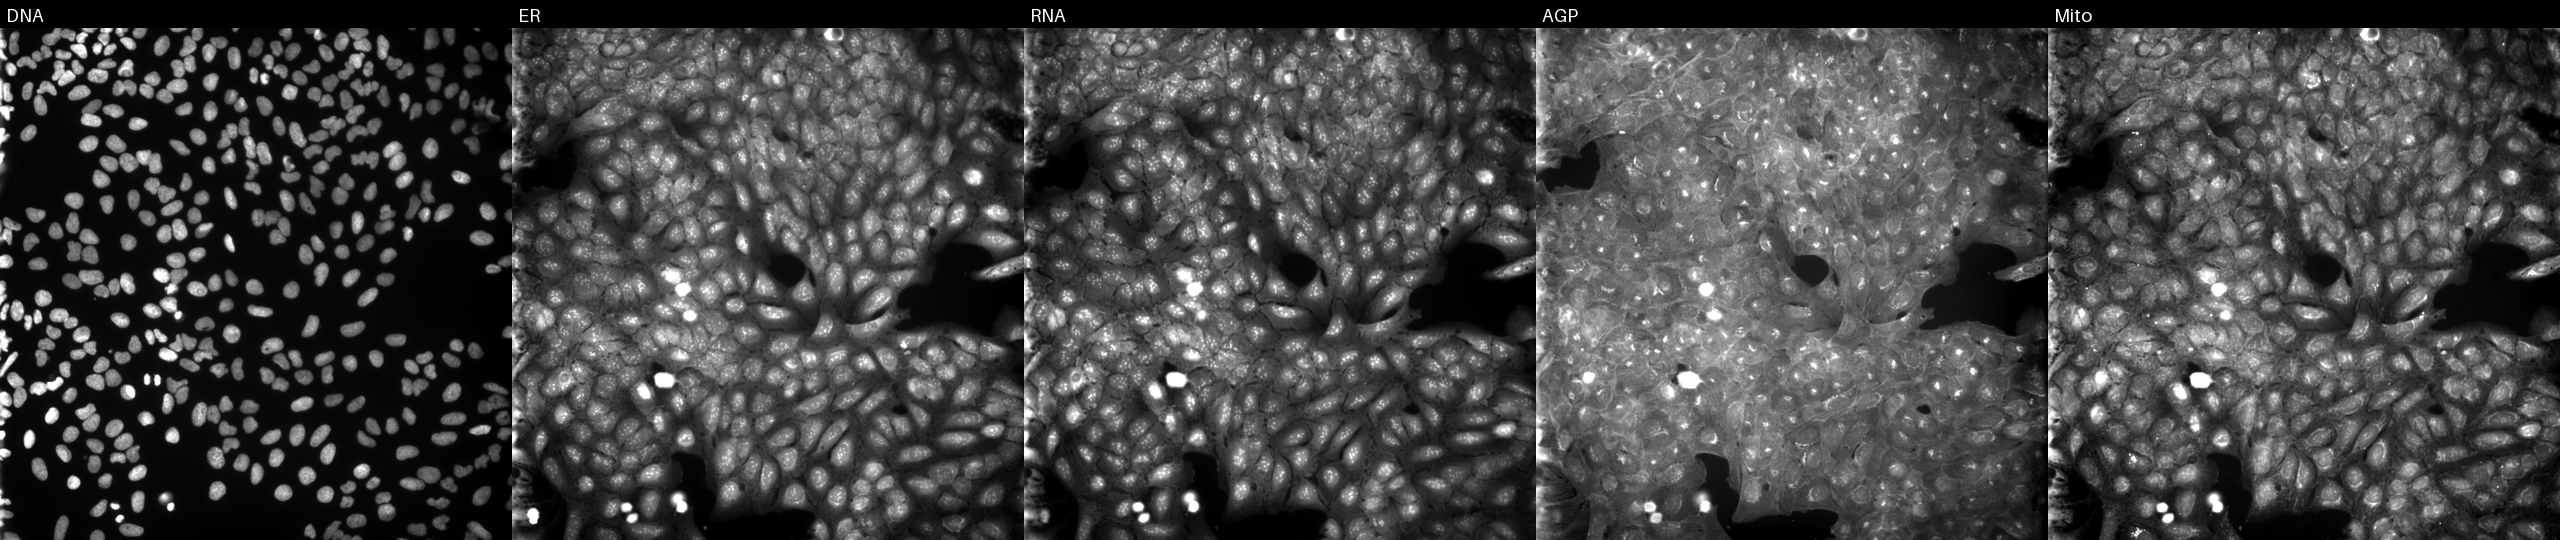
JUMP Cell Painting — COMPOUND plate. U2OS cells exposed to a small-molecule compound (InChIKey SVRHZTFGWDYKCB-UHFFFAOYSA-N). From left to right: DNA (nuclei); ER (endoplasmic reticulum); RNA (nucleoli and cytoplasmic RNA); AGP (actin cytoskeleton, Golgi, and plasma membrane); Mito (mitochondria).